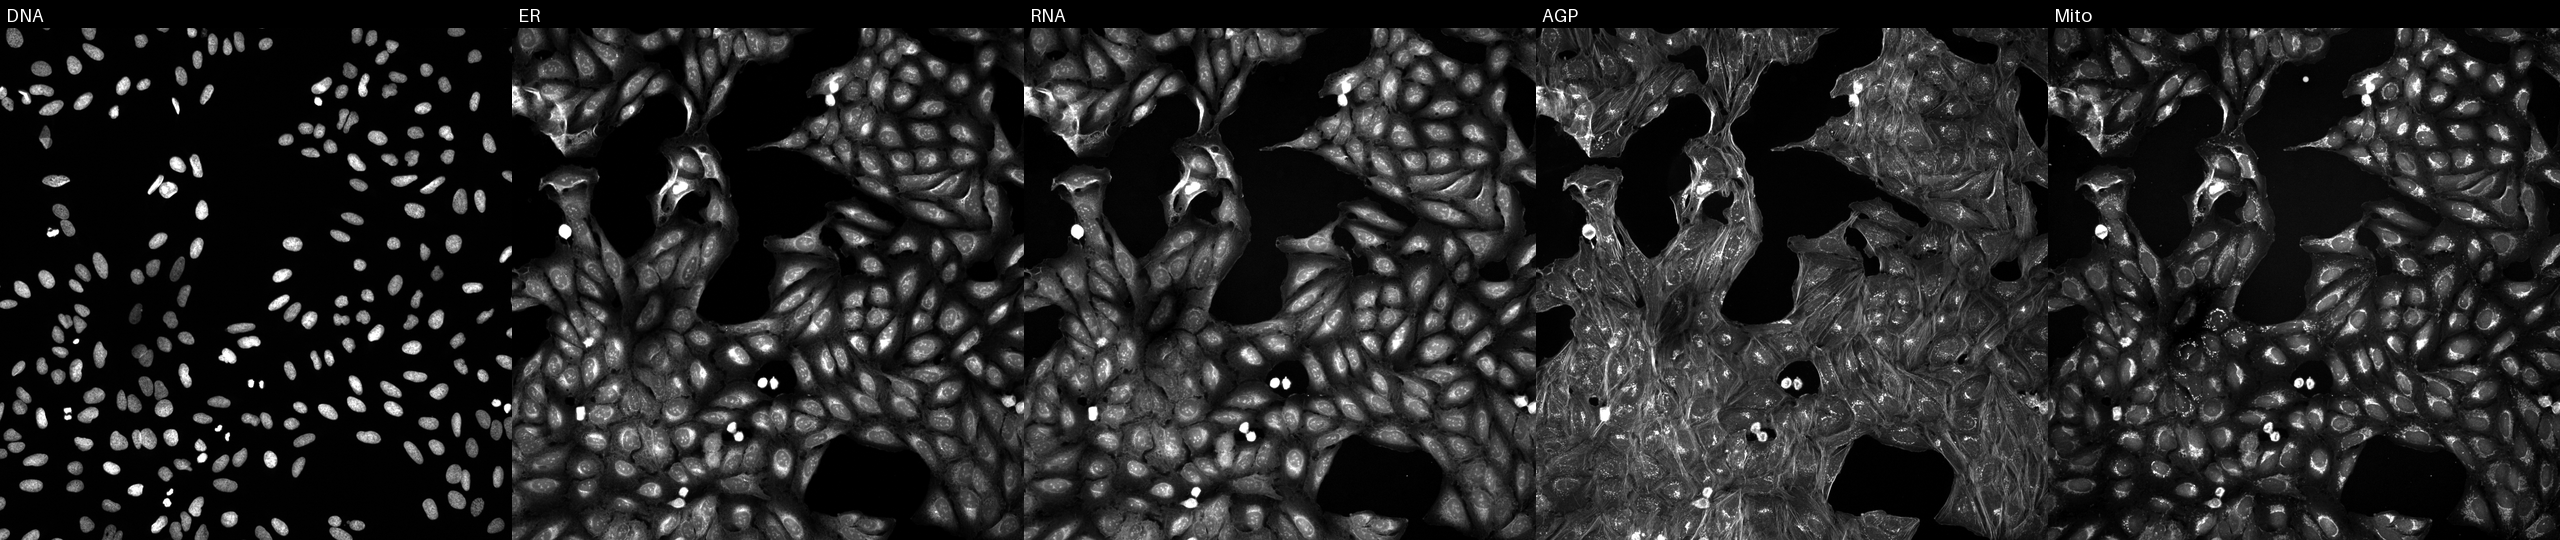
JUMP Cell Painting — TARGET2 plate. U2OS cells perturbed with a small-molecule compound (InChIKey LEVWYRKDKASIDU-UHFFFAOYSA-N) (JUMP id JCP2022_048971). Channels (left→right): DNA, ER, RNA, AGP, and Mito.